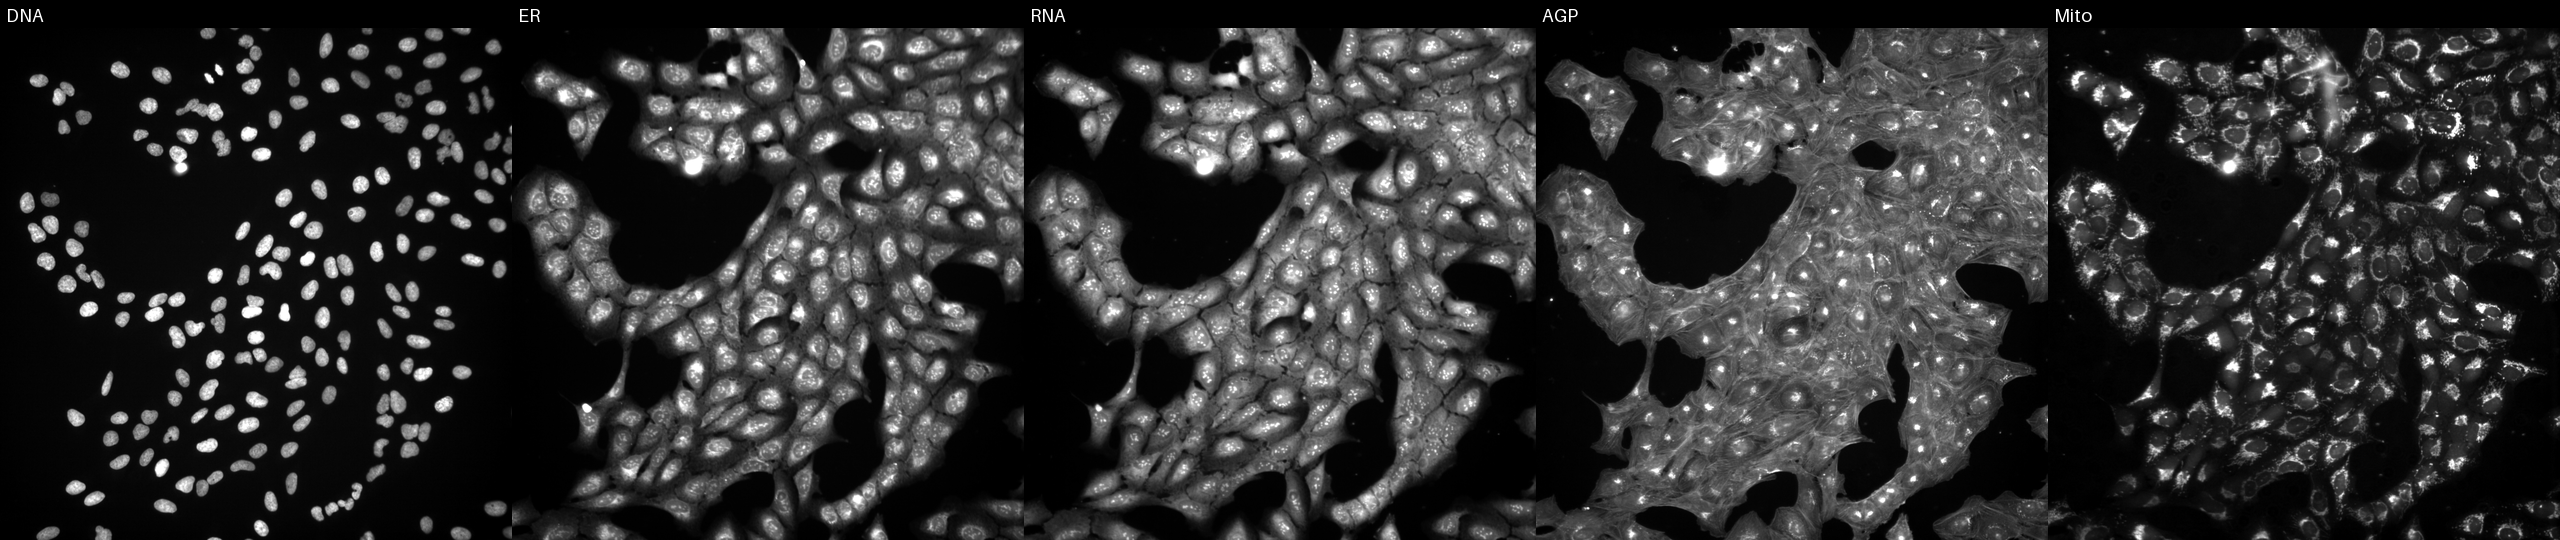
Five-channel Cell Painting image of U2OS cells perturbed with a small-molecule compound (JUMP id JCP2022_001458). The five panels, left to right, show DNA (nuclei); ER (endoplasmic reticulum); RNA (nucleoli and cytoplasmic RNA); AGP (actin cytoskeleton, Golgi, and plasma membrane); Mito (mitochondria).